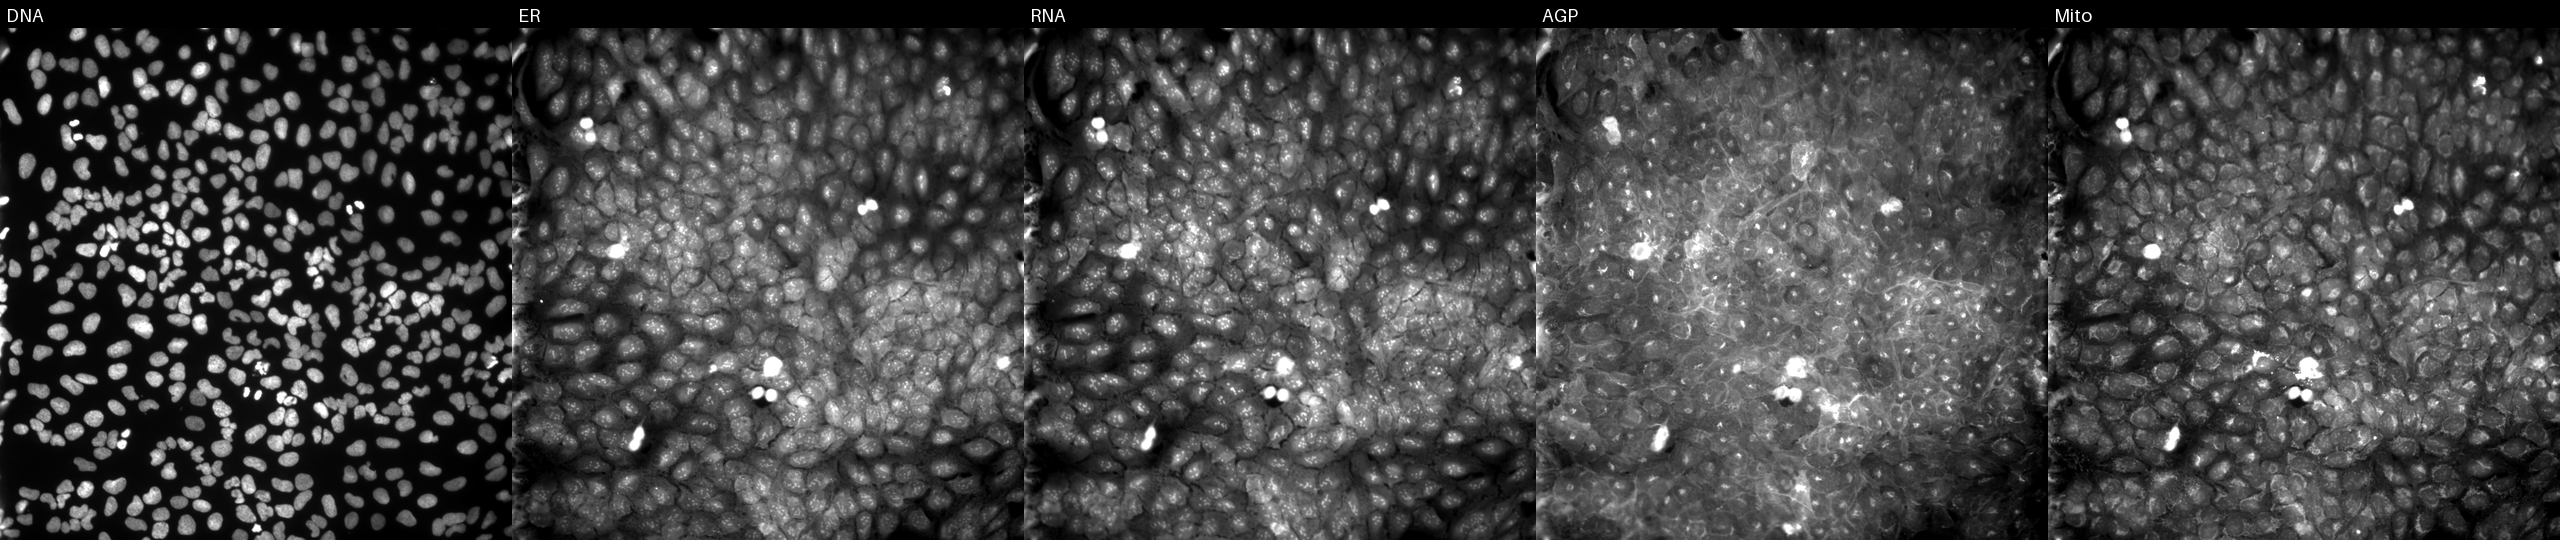
Channels (left→right): DNA, ER, RNA, AGP, and Mito. U2OS osteosarcoma cells exposed to a small-molecule compound (InChIKey IXDVNDJIMSMSGT-UHFFFAOYSA-N). Cell Painting assay, JUMP-CP dataset.